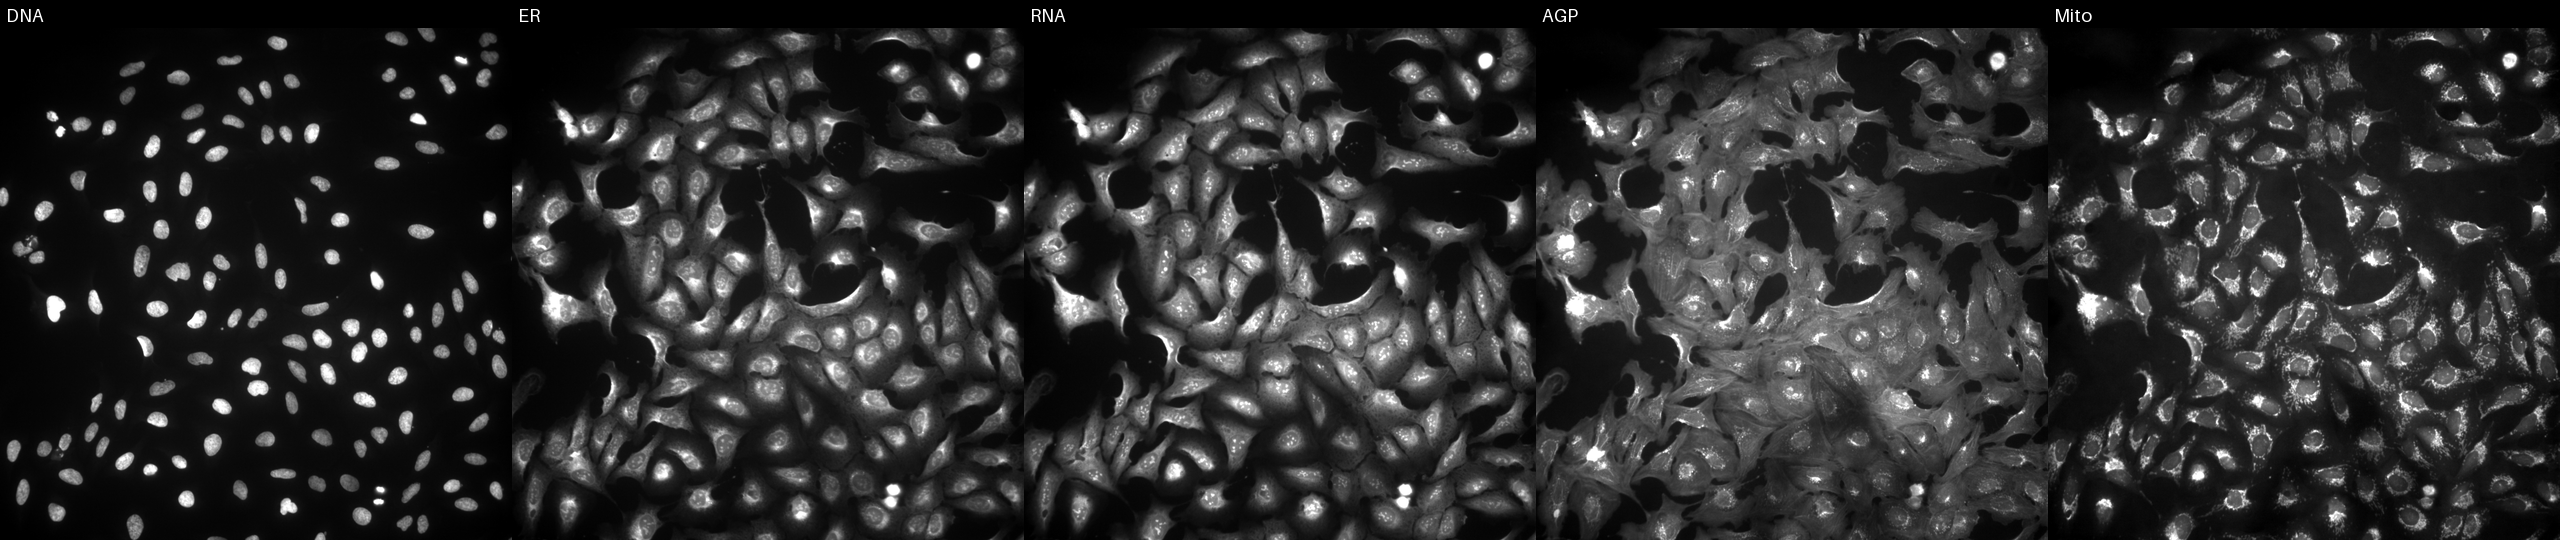
High-content fluorescence microscopy (Cell Painting). Cell line: U2OS. Perturbation: overexpressing EVL via ORF transduction (JUMP id JCP2022_903110). Panels show, left to right, DNA, ER, RNA, AGP, and Mito.